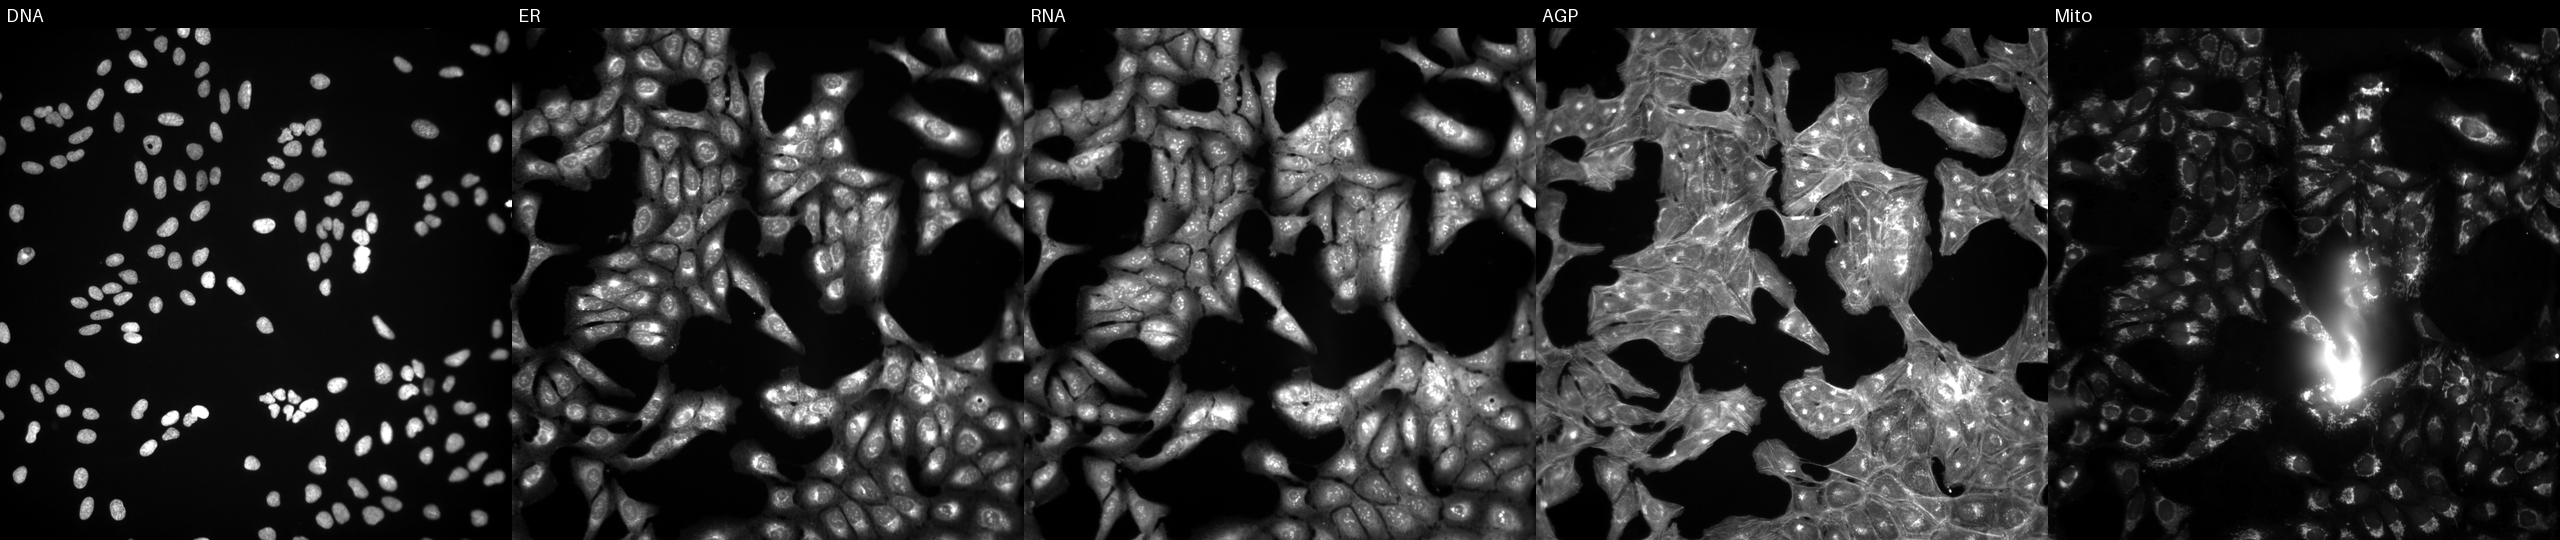
Five-channel Cell Painting image of U2OS cells exposed to DMSO alone as a negative control. Channels (left→right): DNA (nuclei); ER (endoplasmic reticulum); RNA (nucleoli and cytoplasmic RNA); AGP (actin cytoskeleton, Golgi, and plasma membrane); Mito (mitochondria).